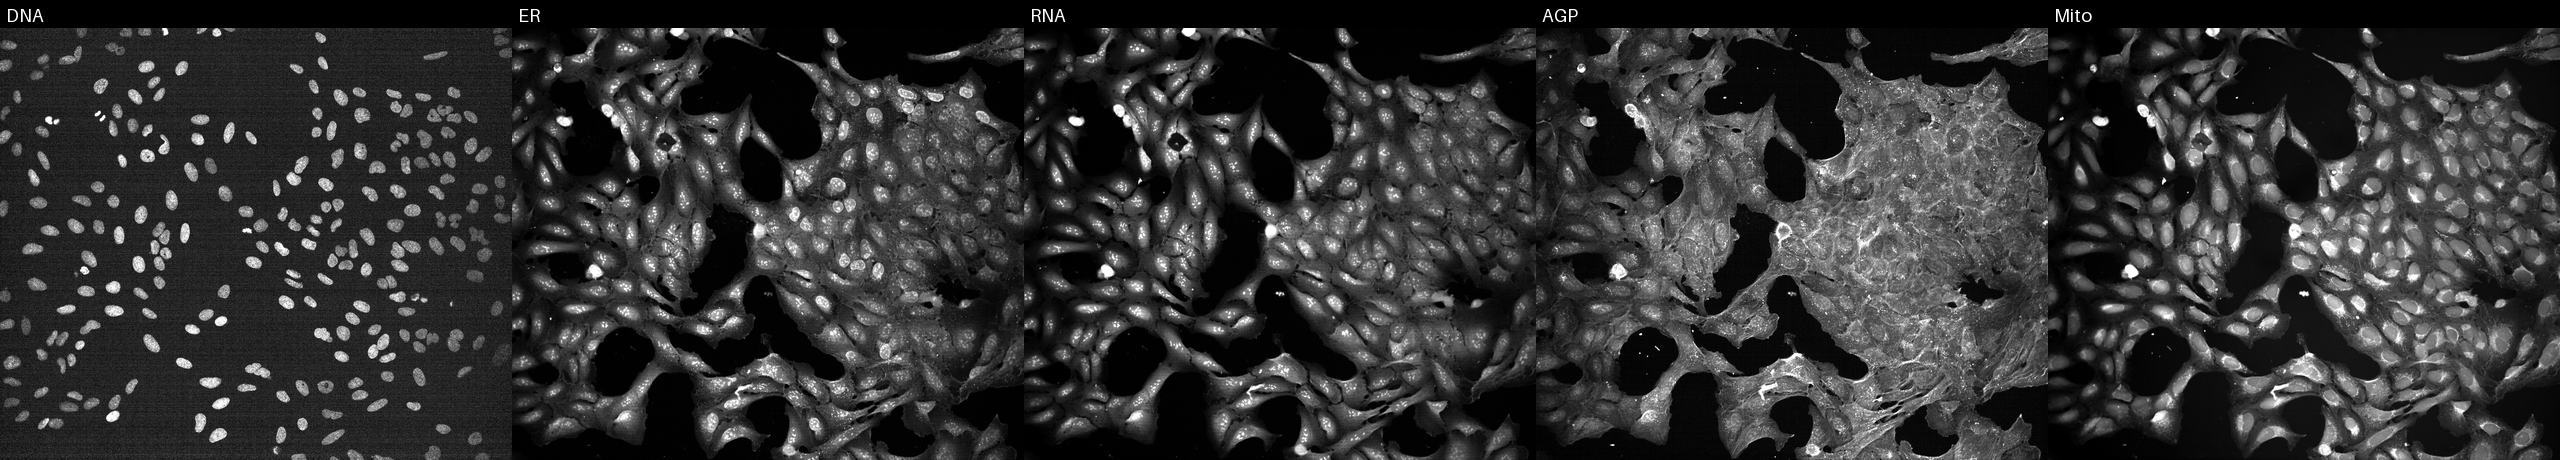
U2OS cells, Cell Painting assay, perturbed with a small-molecule compound (JUMP id JCP2022_029186). Channels (left→right): DNA (nuclei); ER (endoplasmic reticulum); RNA (nucleoli and cytoplasmic RNA); AGP (actin cytoskeleton, Golgi, and plasma membrane); Mito (mitochondria). Each panel is percentile-stretched 16-bit fluorescence.